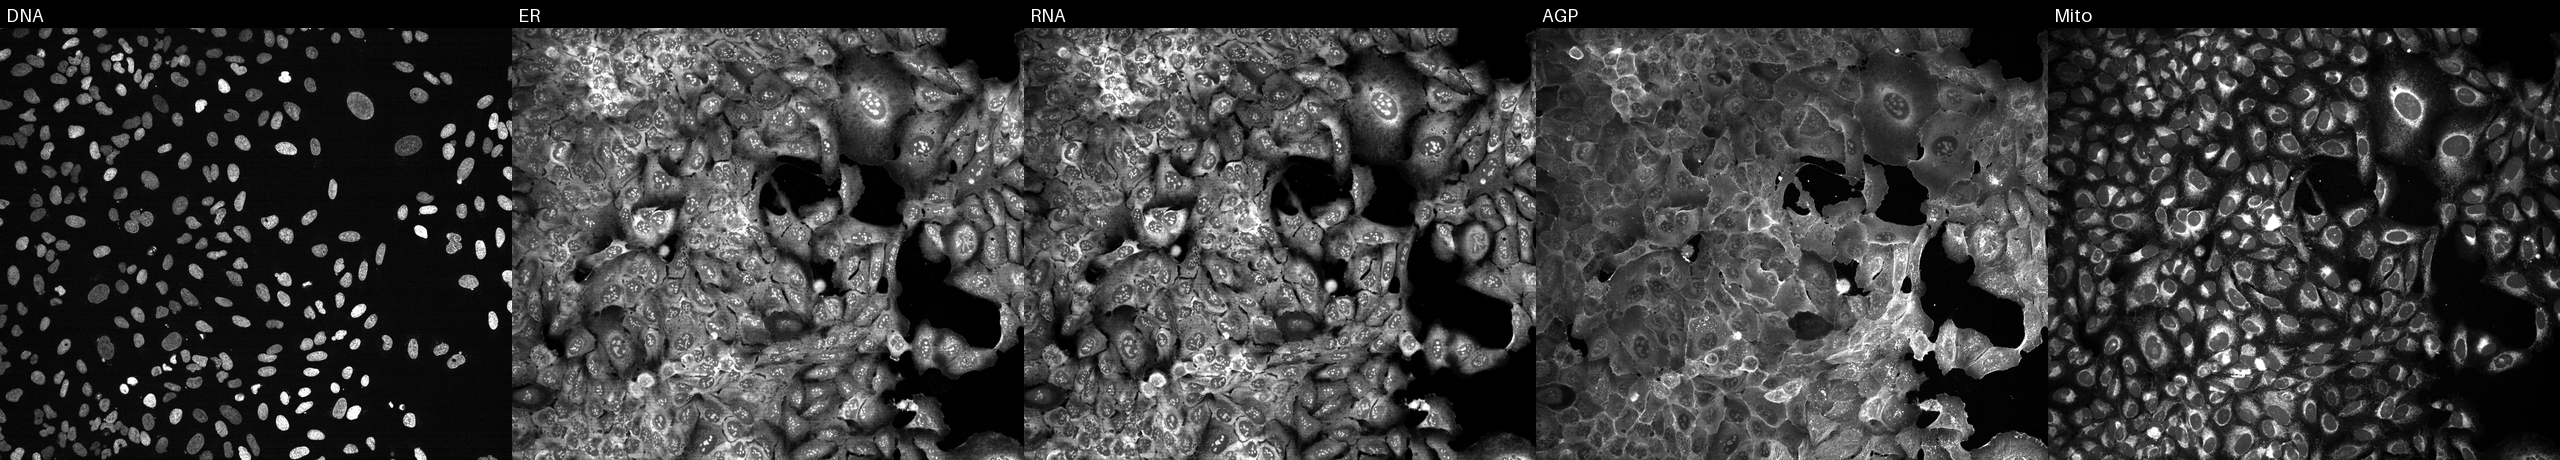
JUMP Cell Painting — CRISPR plate. U2OS cells following CRISPR knockout of ELL2. Channels (left→right): DNA, ER, RNA, AGP, and Mito. Source 13, plate CP-CC9-R6-19, well B14.